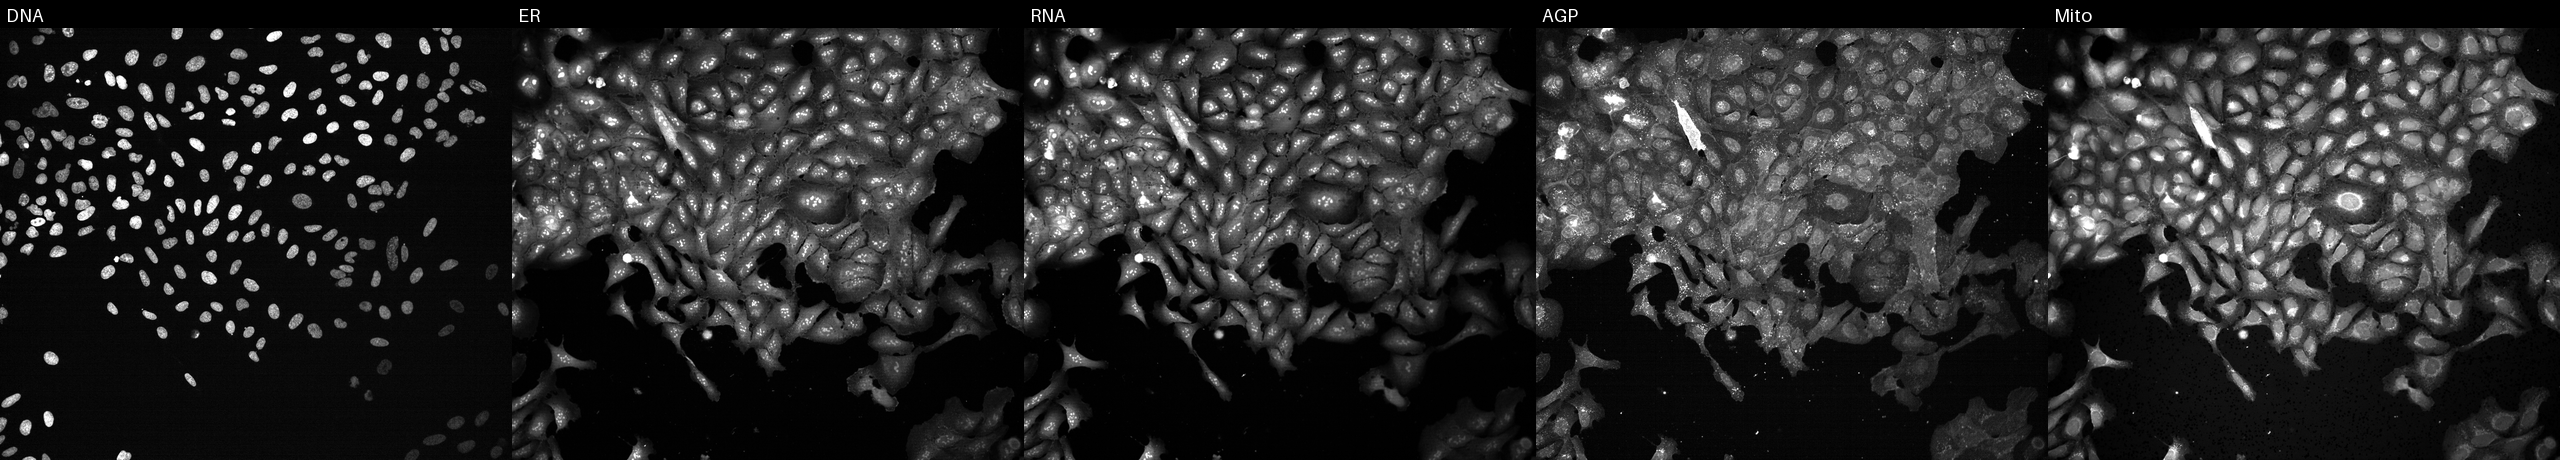
This image strip shows the five Cell Painting channels for a single field of U2OS cells following CRISPR knockout of TROAP (JUMP id JCP2022_807331). The five panels, left to right, show DNA, ER, RNA, AGP, and Mito.